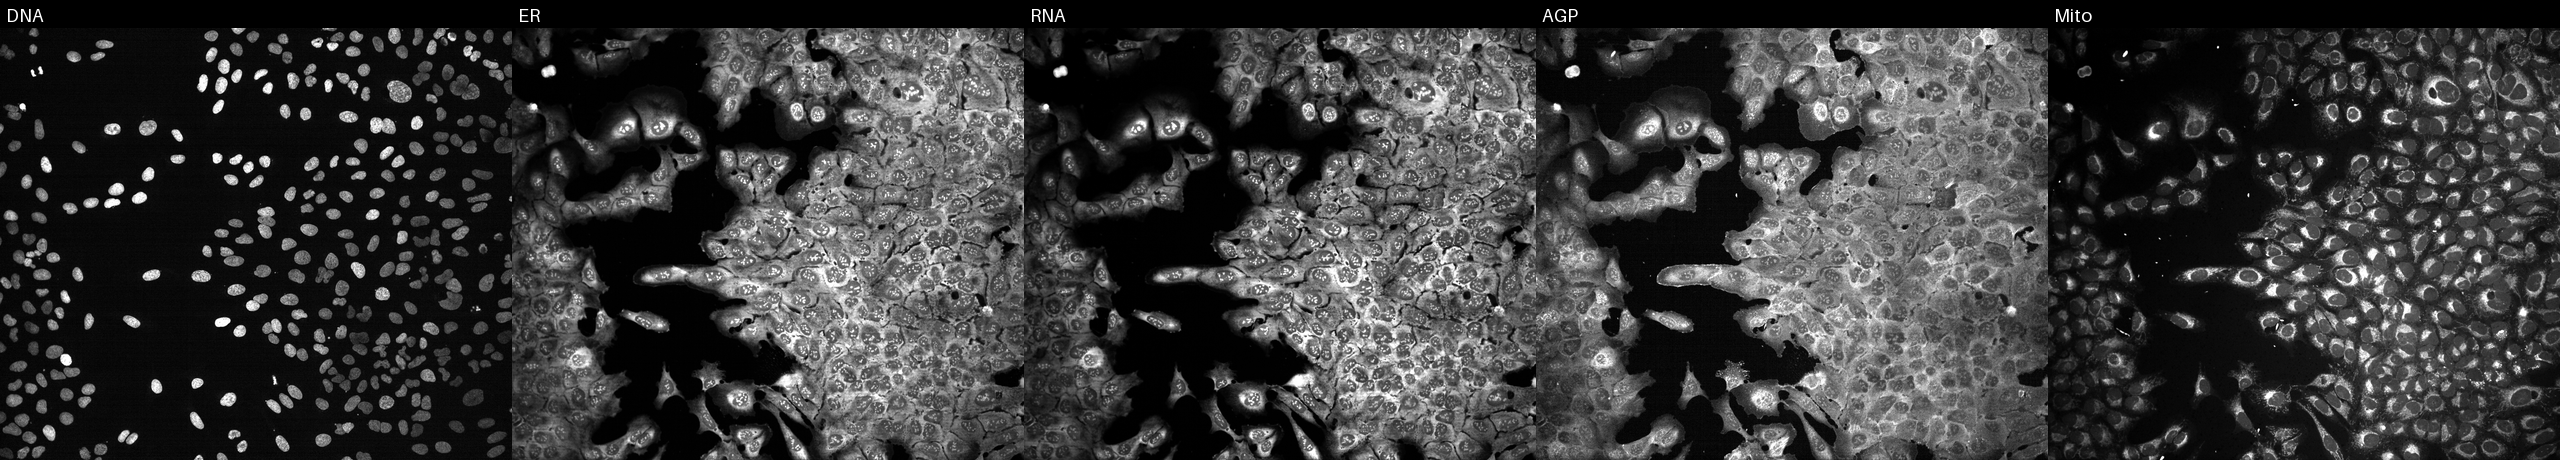
Five-channel Cell Painting image of U2OS cells following CRISPR knockout of GOT1. The five panels, left to right, show DNA, ER, RNA, AGP, and Mito.